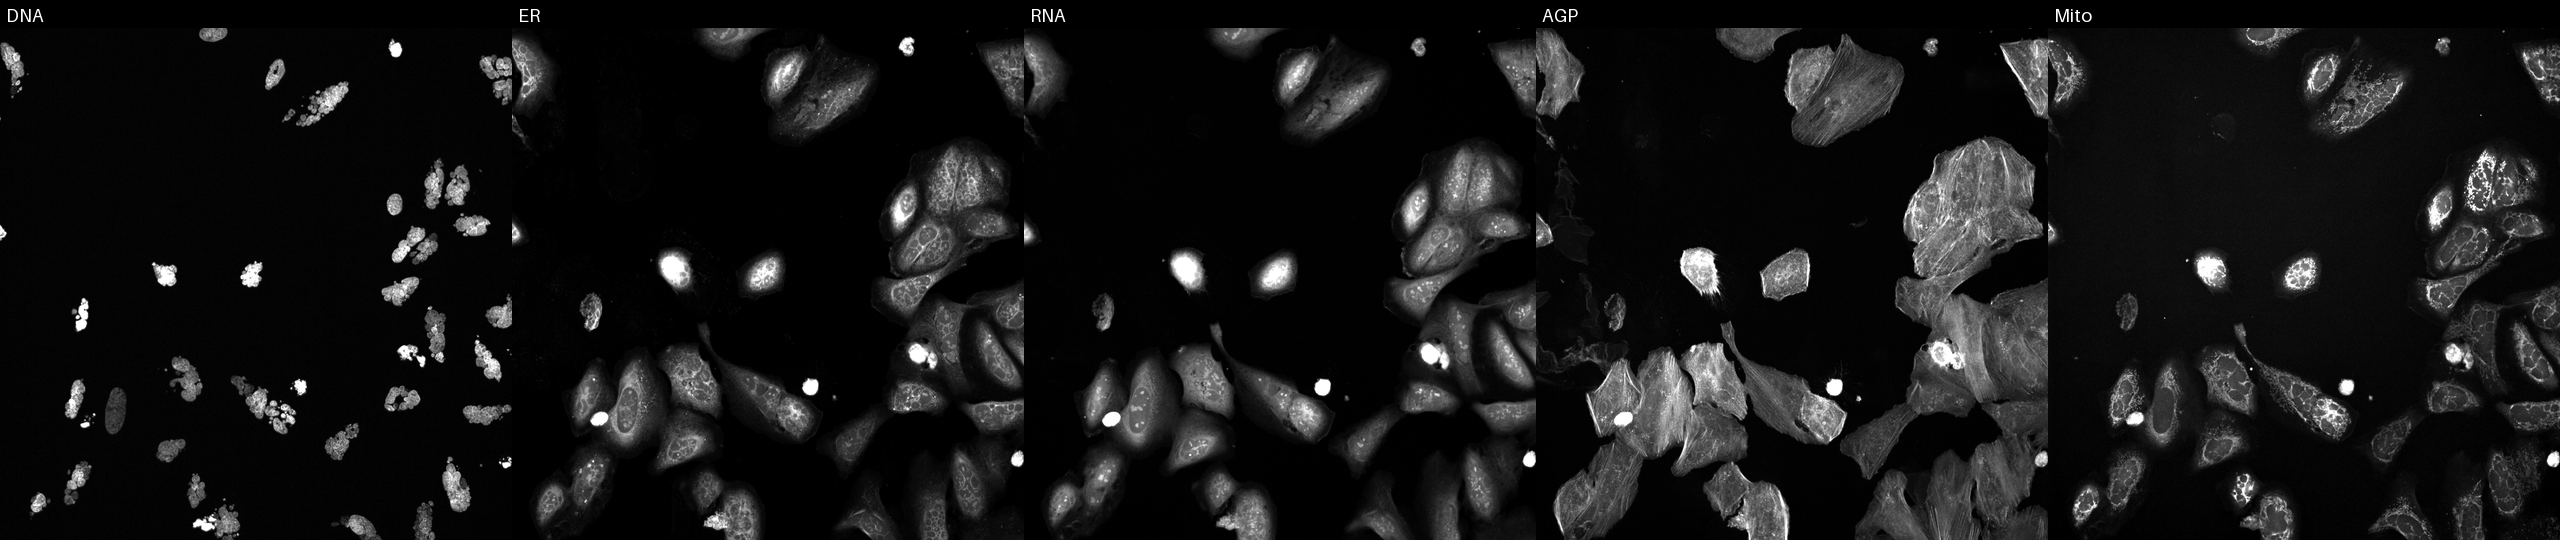
JUMP Cell Painting — TARGET2 plate. U2OS cells exposed to a small-molecule compound (InChIKey QXRSDHAAWVKZLJ-UHFFFAOYSA-N). From left to right: Hoechst 33342, concanavalin A, SYTO 14, phalloidin and WGA, MitoTracker.